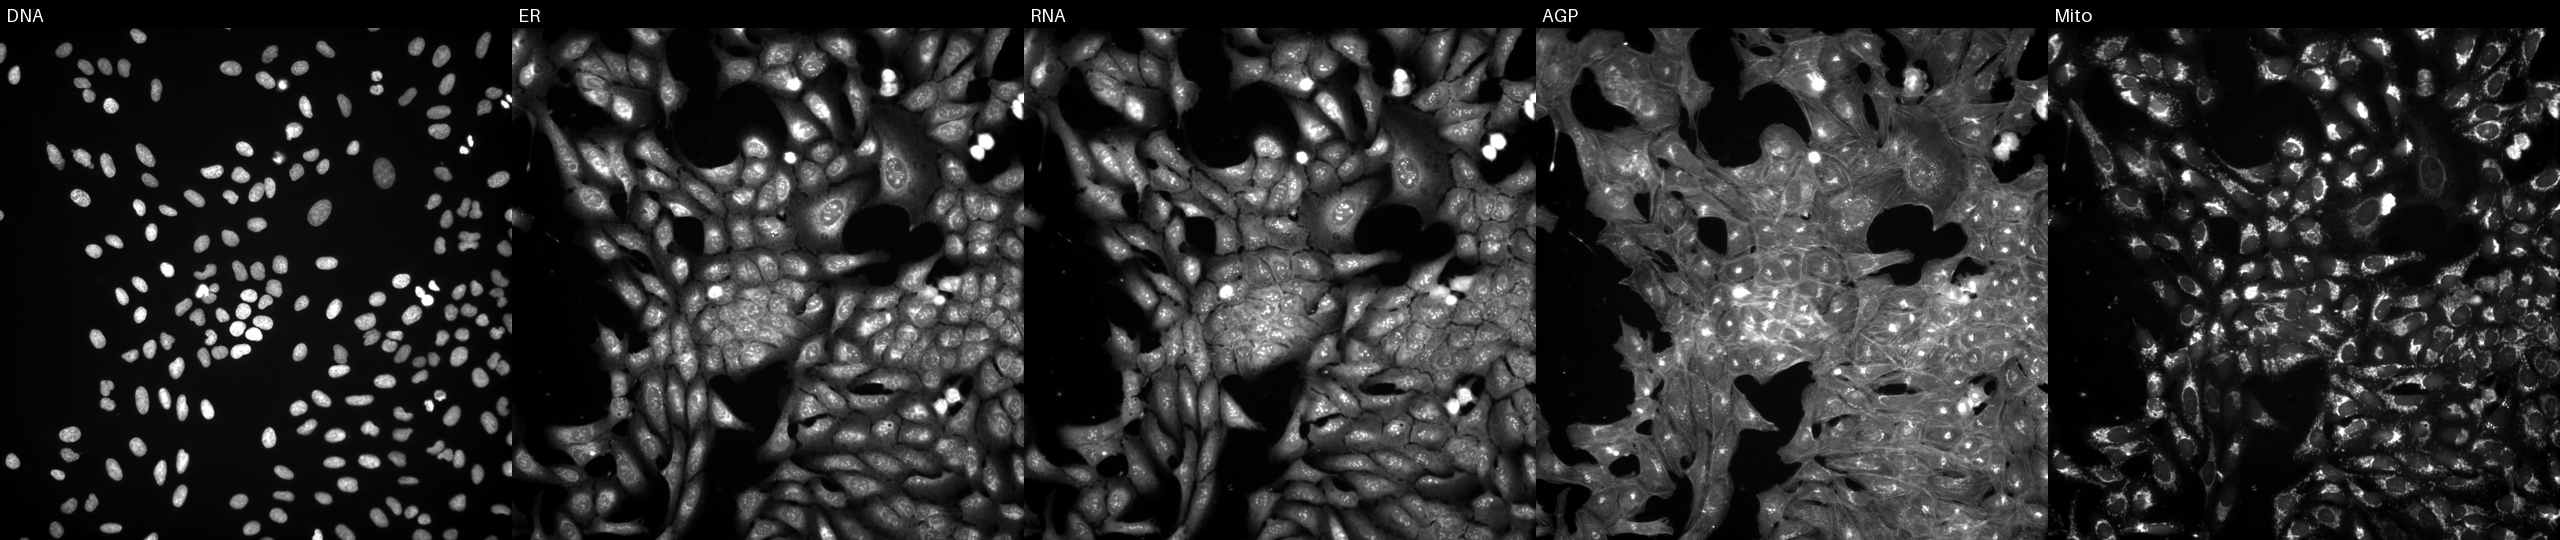
U2OS cells, Cell Painting assay, treated with a small-molecule compound. From left to right: DNA (nuclei); ER (endoplasmic reticulum); RNA (nucleoli and cytoplasmic RNA); AGP (actin cytoskeleton, Golgi, and plasma membrane); Mito (mitochondria). Each panel is percentile-stretched 16-bit fluorescence.